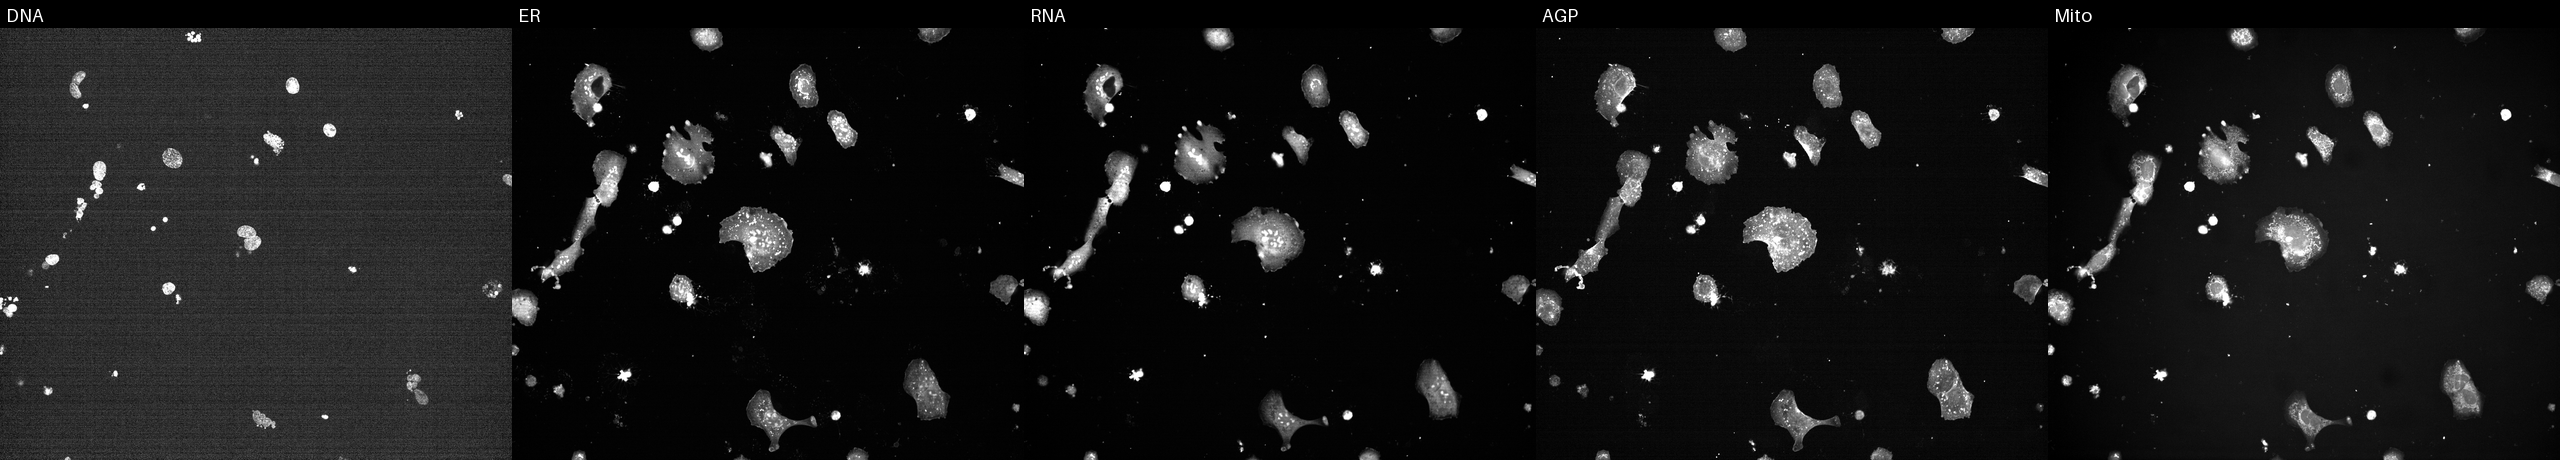
Five-channel Cell Painting image of U2OS cells perturbed with a small-molecule compound (InChIKey MTJHLONVHHPNSI-UHFFFAOYSA-N). The five panels, left to right, show DNA, ER, RNA, AGP, and Mito. Source 7, plate CP1-SC1-25, well M15.